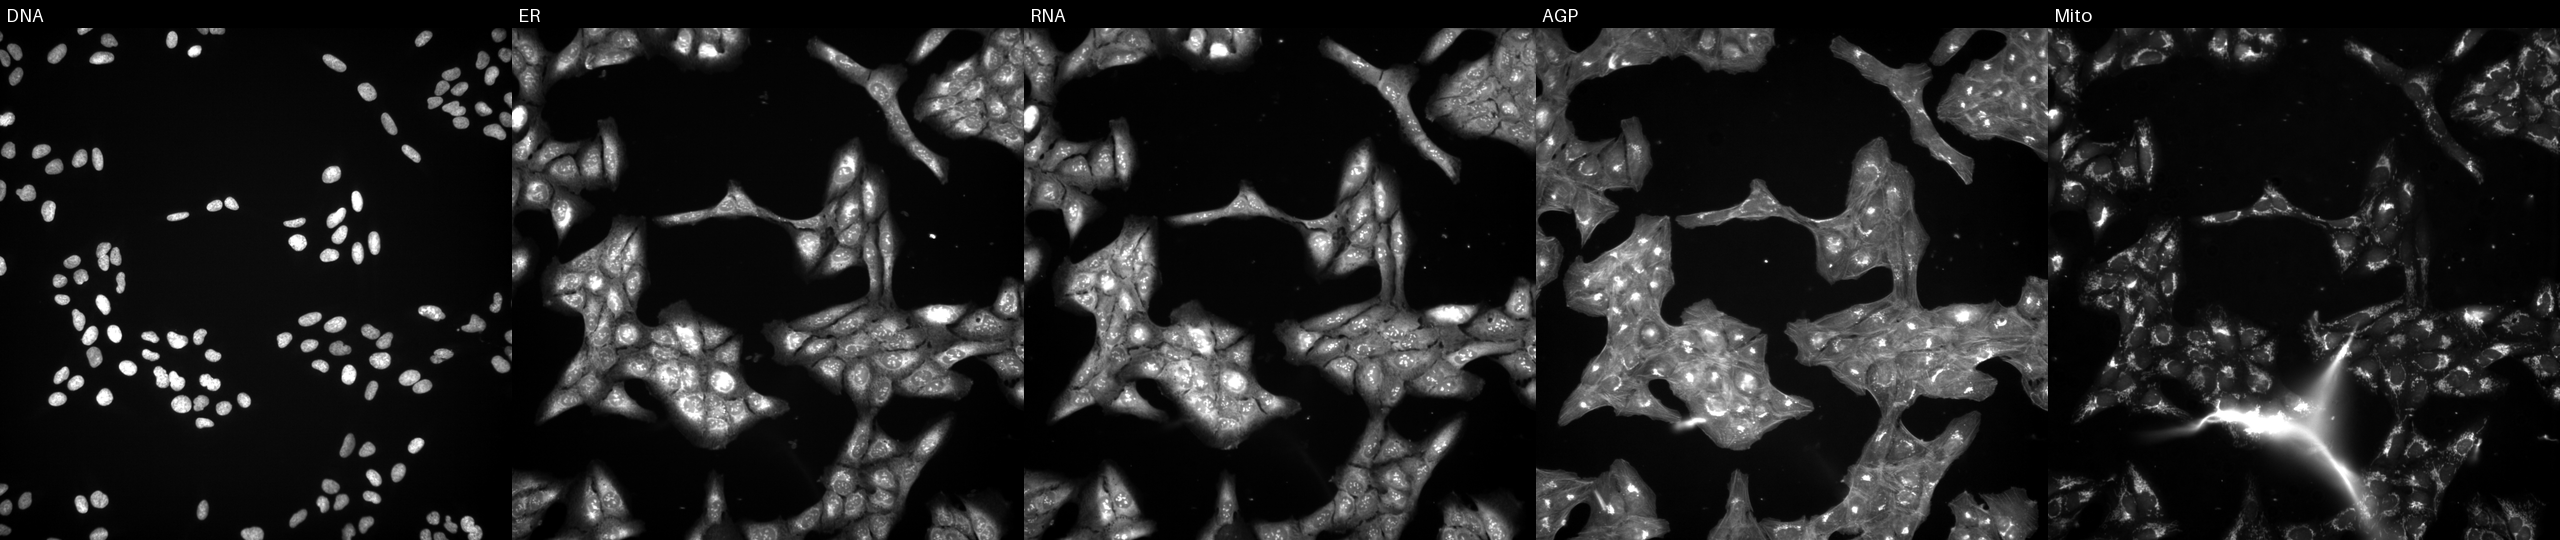
The five panels, left to right, show DNA (nuclei); ER (endoplasmic reticulum); RNA (nucleoli and cytoplasmic RNA); AGP (actin cytoskeleton, Golgi, and plasma membrane); Mito (mitochondria). U2OS osteosarcoma cells perturbed with a small-molecule compound (InChIKey PIWKPBJCKXDKJR-UHFFFAOYSA-N) (JUMP id JCP2022_068901). Cell Painting assay, JUMP-CP dataset. Source 3, plate JCPQC052, well K16.